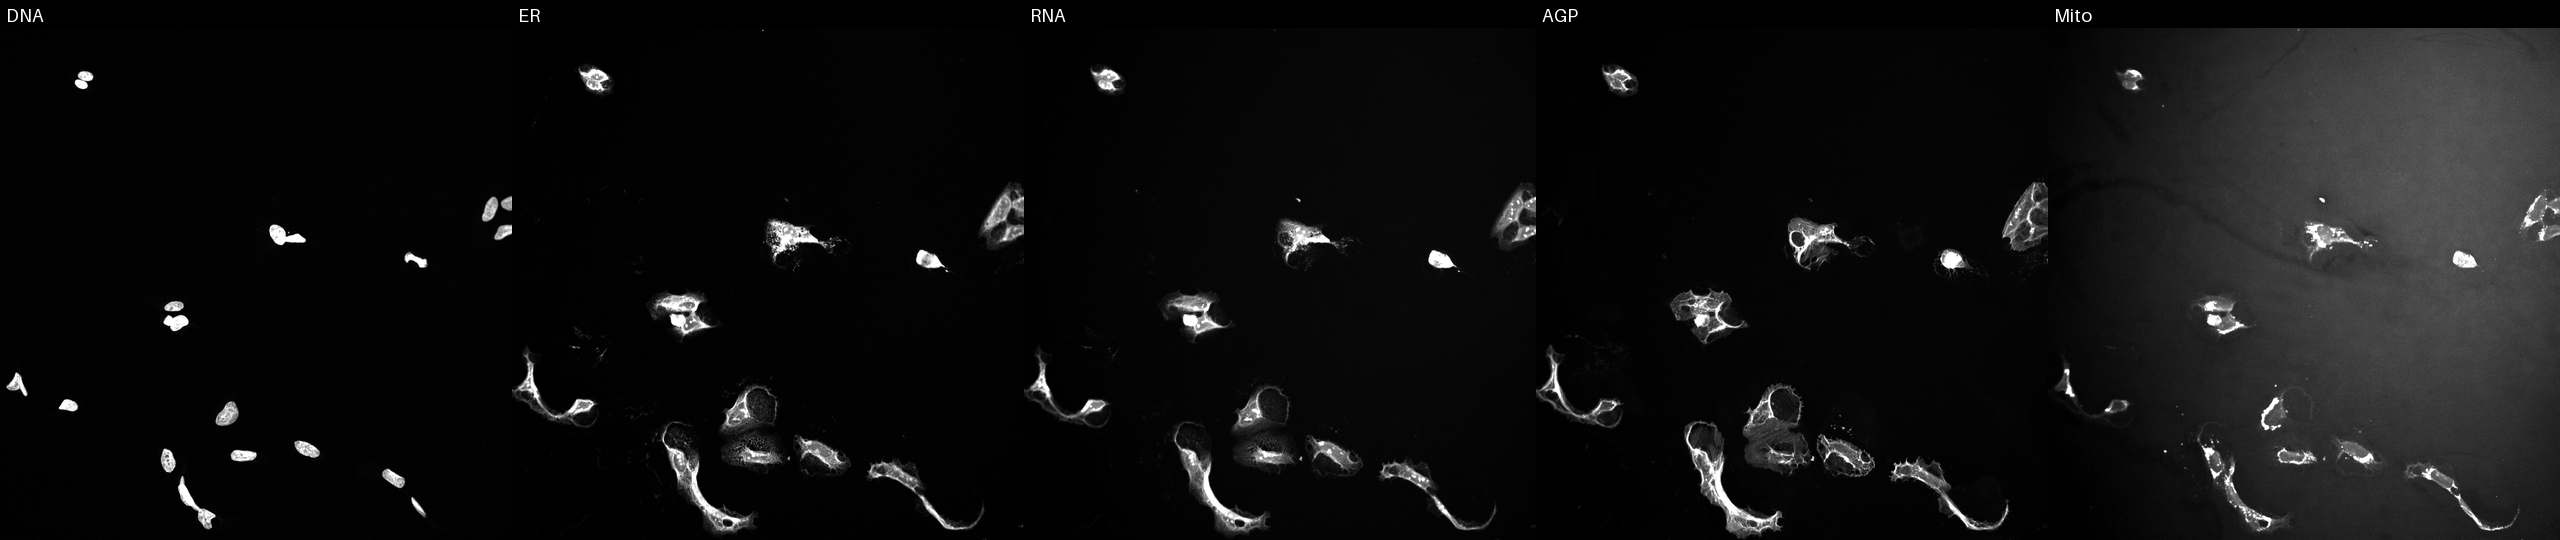
This image strip shows the five Cell Painting channels for a single field of U2OS cells exposed to a small-molecule compound [SMILES: C(#Cc1nc2ncccc2nc1OCCN1CCCC1)c1ccccc1]. Panels show, left to right, DNA, ER, RNA, AGP, and Mito.